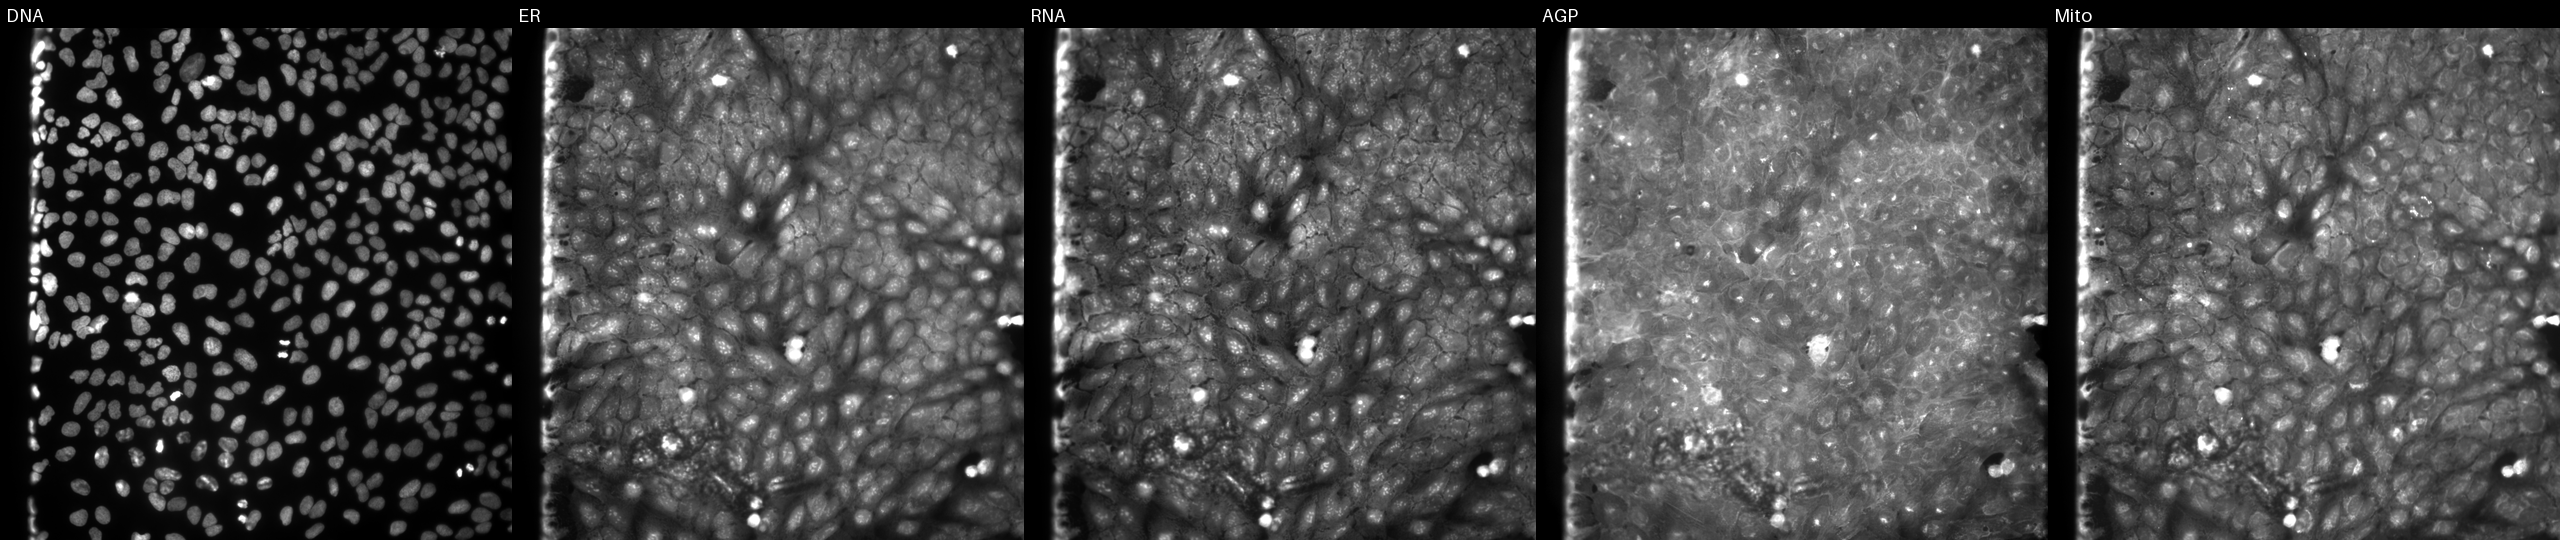
High-content fluorescence microscopy (Cell Painting). Cell line: U2OS. Perturbation: perturbed with a small-molecule compound [SMILES: Cc1c(C(=O)O)ccc2c1NC(c1ccc(F)cc1)C1CC=CC21]. Panels show, left to right, DNA, ER, RNA, AGP, and Mito.